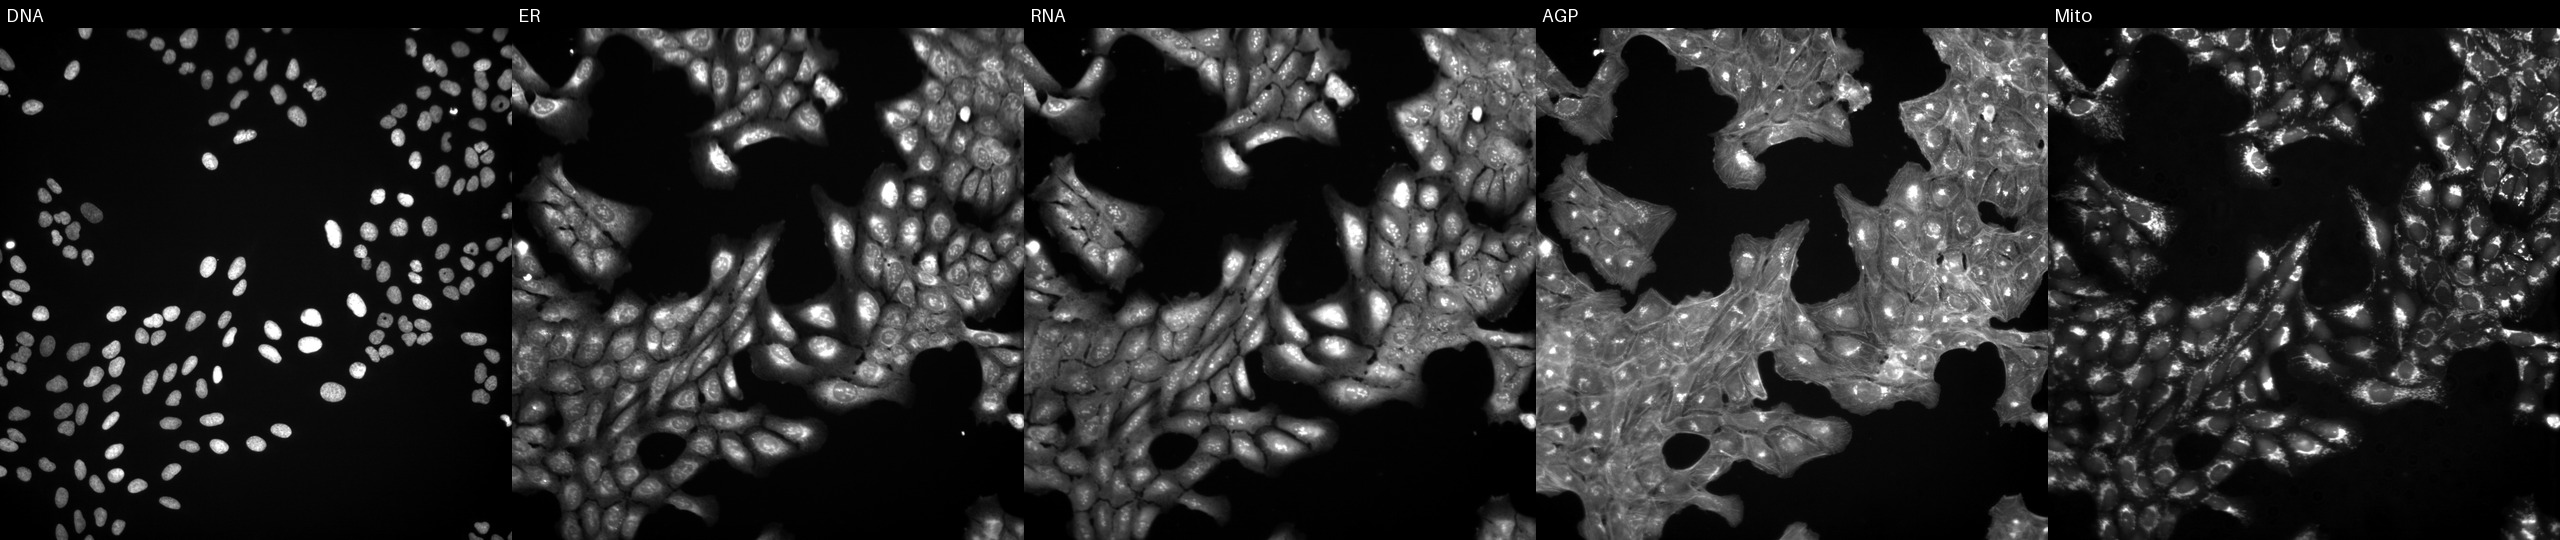
Five-channel Cell Painting image of U2OS cells treated with a small-molecule compound (InChIKey HJQOFEUTEQOYOK-UHFFFAOYSA-N). The five panels, left to right, show DNA (nuclei); ER (endoplasmic reticulum); RNA (nucleoli and cytoplasmic RNA); AGP (actin cytoskeleton, Golgi, and plasma membrane); Mito (mitochondria).